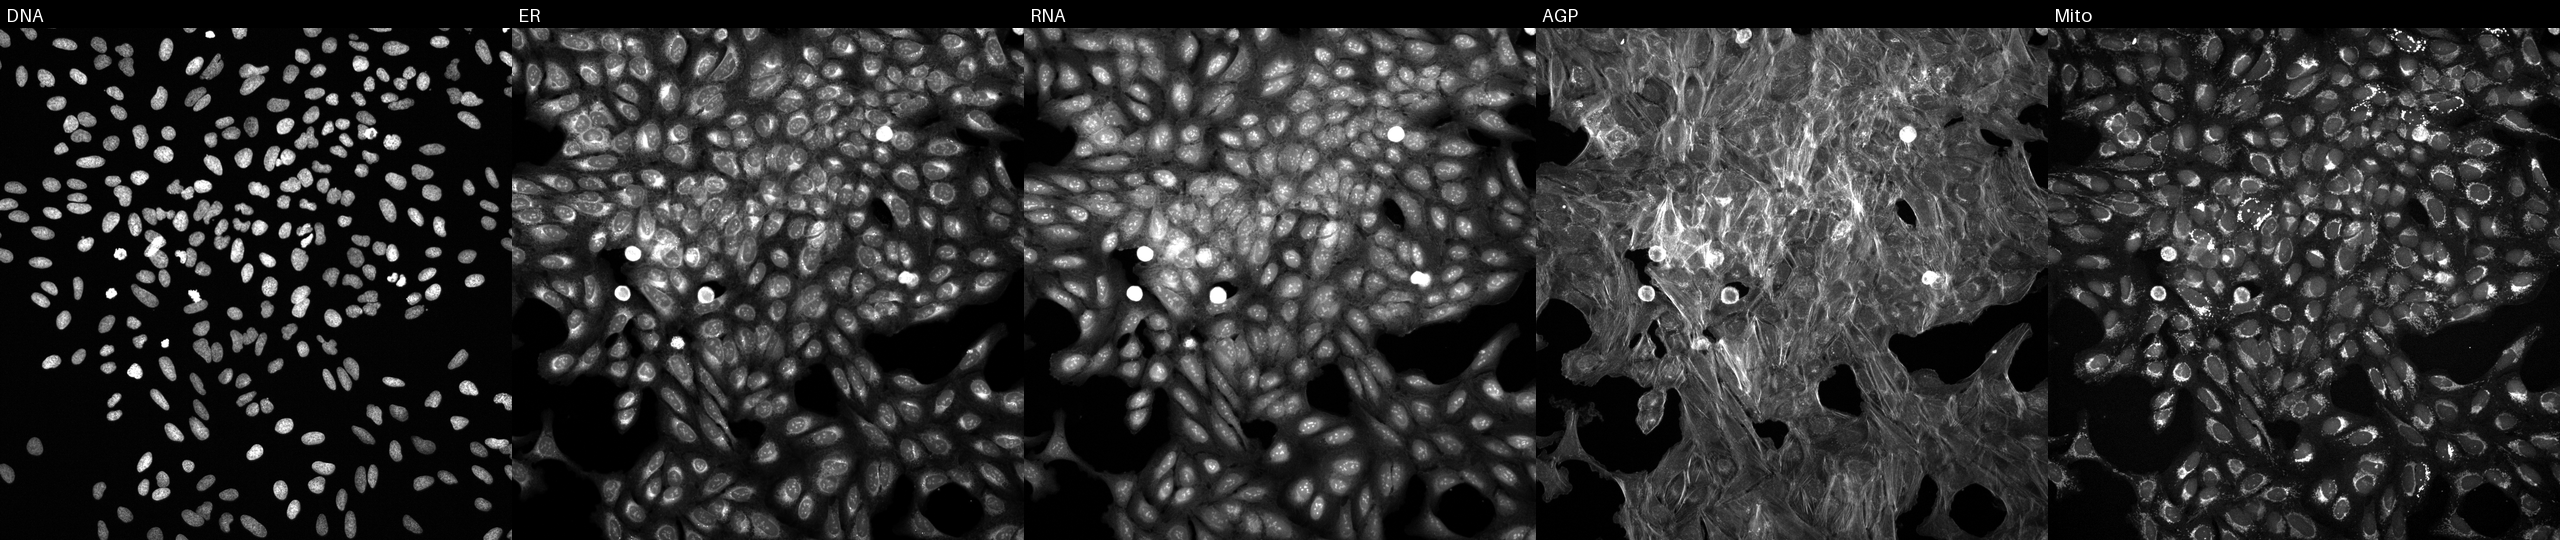
U2OS cells, Cell Painting assay, exposed to DMSO alone as a negative control (JUMP id JCP2022_033924). Channels (left→right): DNA, ER, RNA, AGP, and Mito. Each panel is percentile-stretched 16-bit fluorescence.